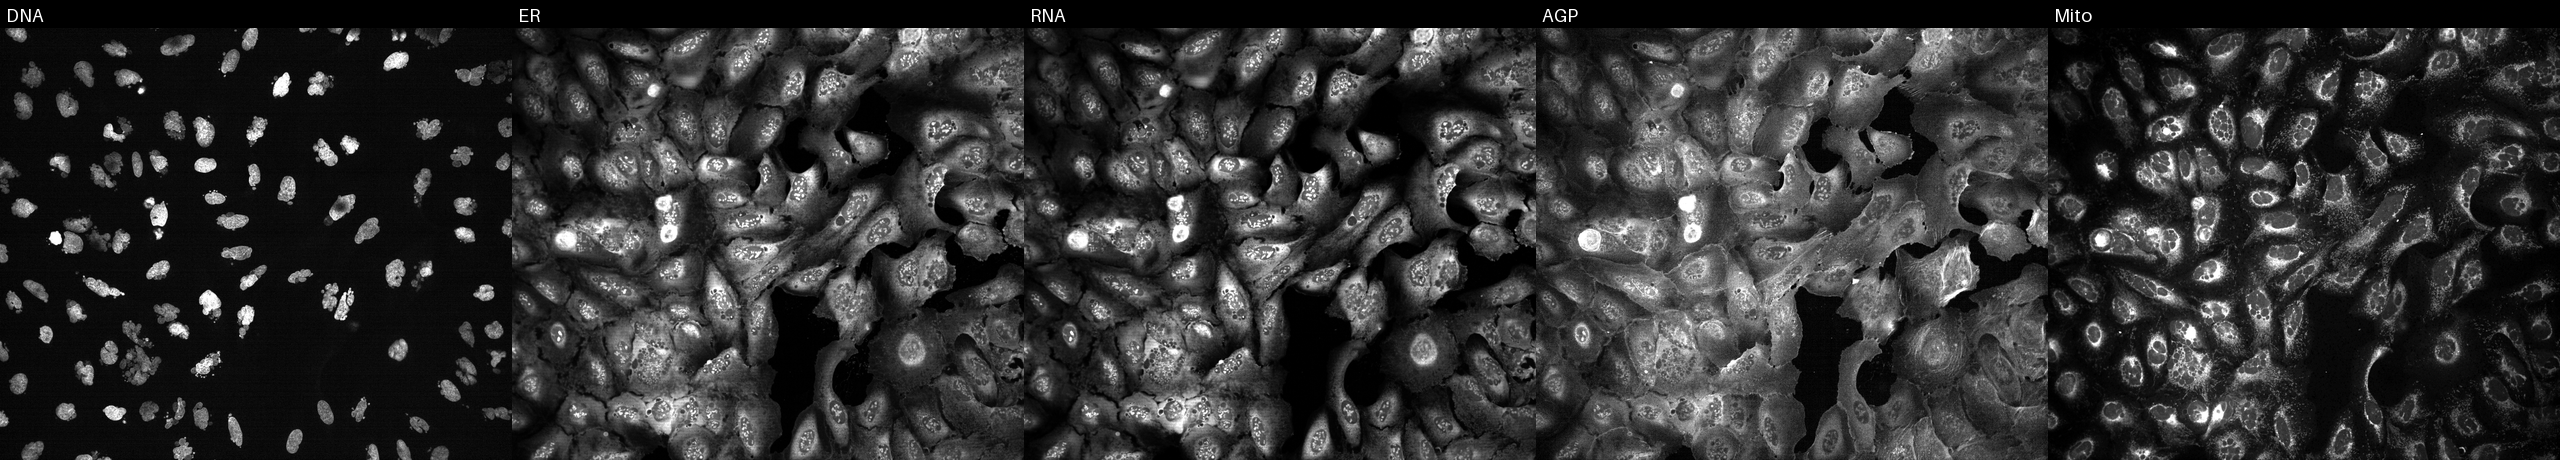
Panels show, left to right, DNA (nuclei); ER (endoplasmic reticulum); RNA (nucleoli and cytoplasmic RNA); AGP (actin cytoskeleton, Golgi, and plasma membrane); Mito (mitochondria). U2OS osteosarcoma cells exposed to the positive-control compound AMG900. Cell Painting assay, JUMP-CP dataset. Source 13, plate CP-CC9-R3-01, well N24.